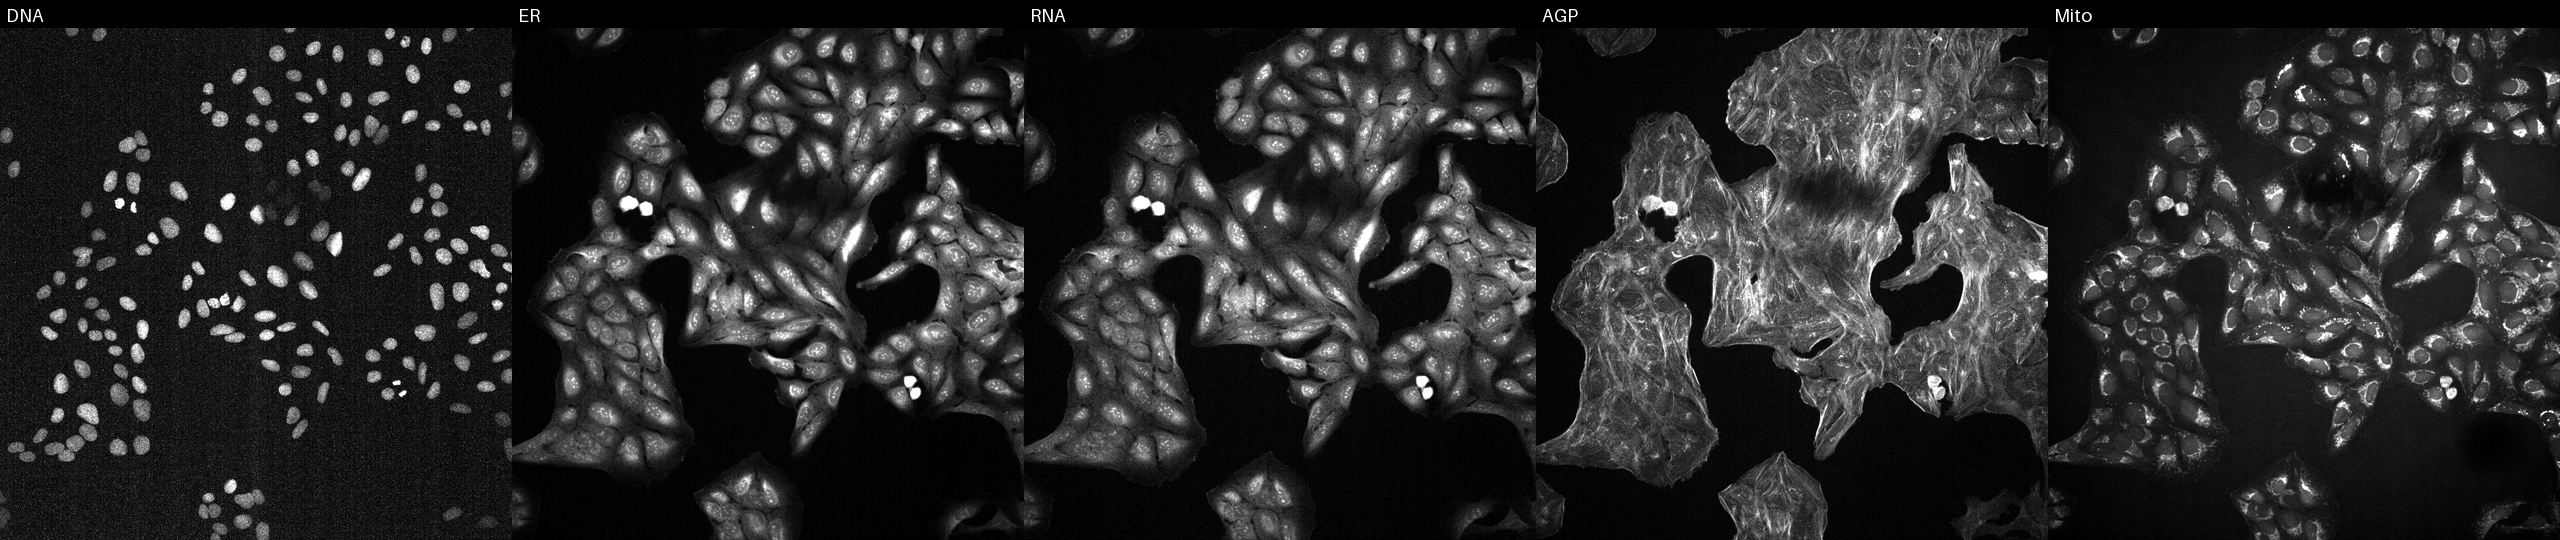
U2OS cells, Cell Painting assay, treated with DMSO vehicle only (negative control) (JUMP id JCP2022_033924). Channels (left→right): DNA (nuclei); ER (endoplasmic reticulum); RNA (nucleoli and cytoplasmic RNA); AGP (actin cytoskeleton, Golgi, and plasma membrane); Mito (mitochondria). Each panel is percentile-stretched 16-bit fluorescence.